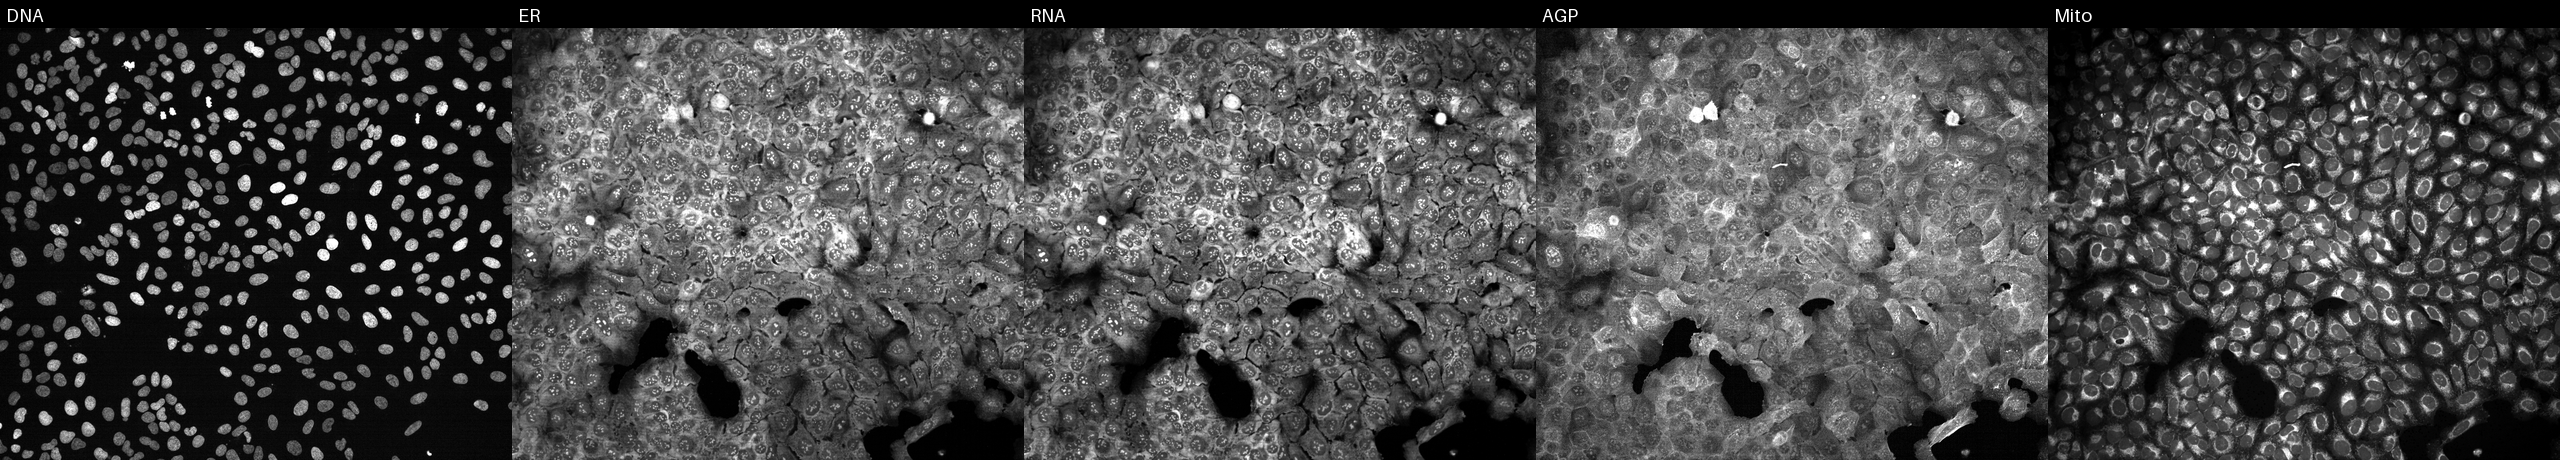
The five panels, left to right, show DNA (nuclei); ER (endoplasmic reticulum); RNA (nucleoli and cytoplasmic RNA); AGP (actin cytoskeleton, Golgi, and plasma membrane); Mito (mitochondria). U2OS osteosarcoma cells following CRISPR knockout of TMLHE. Cell Painting assay, JUMP-CP dataset. Source 13, plate CP-CC9-R2-02, well O15.